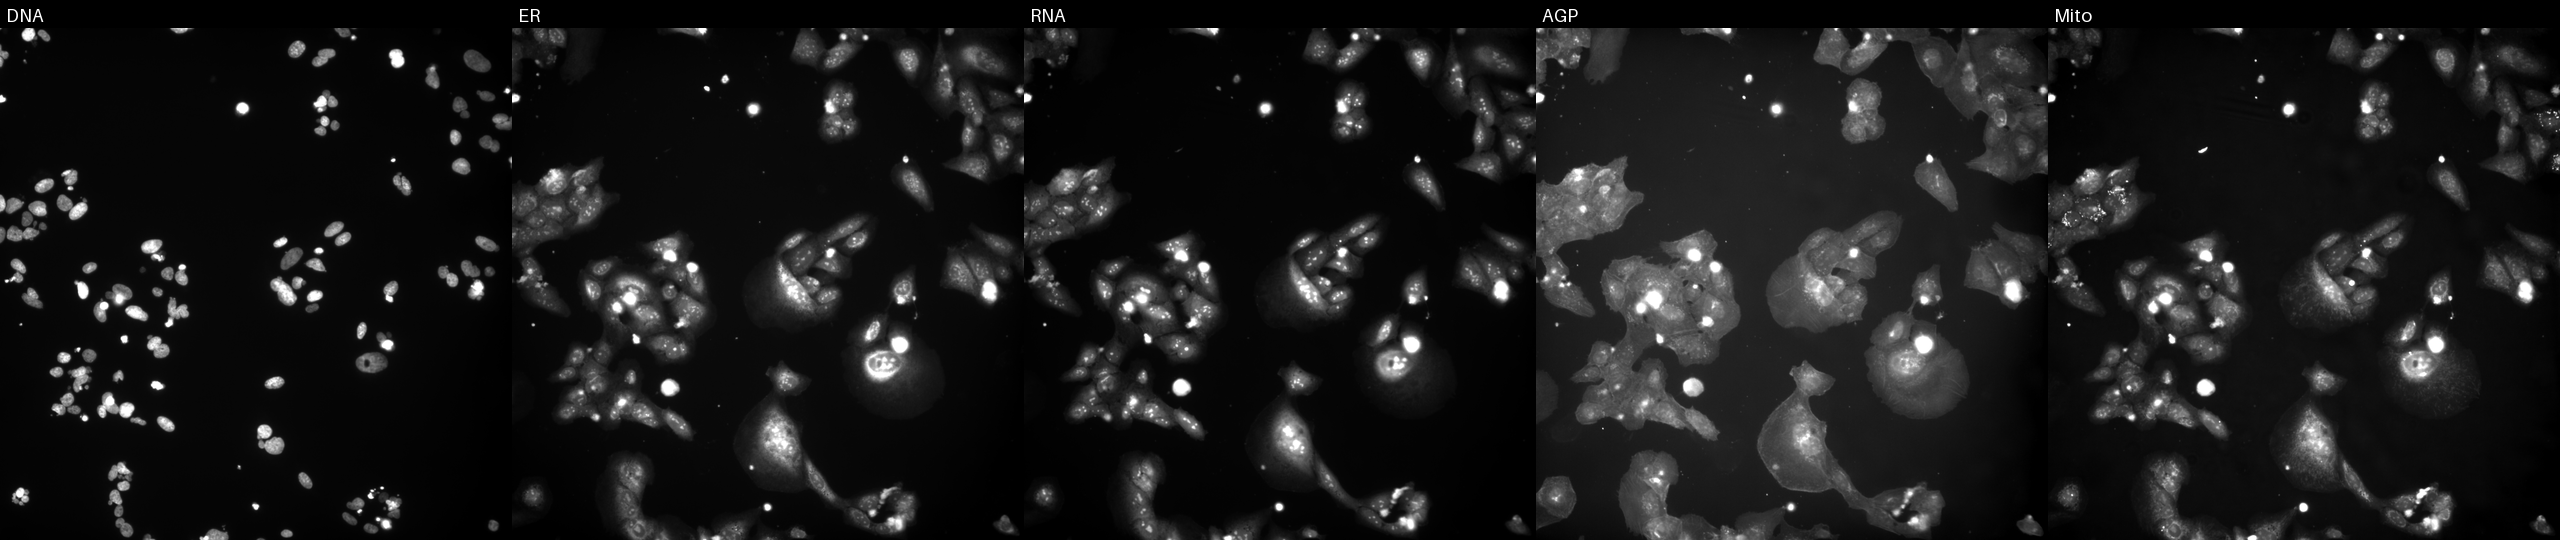
Channels (left→right): DNA (nuclei); ER (endoplasmic reticulum); RNA (nucleoli and cytoplasmic RNA); AGP (actin cytoskeleton, Golgi, and plasma membrane); Mito (mitochondria). U2OS osteosarcoma cells exposed to a small-molecule compound (InChIKey WPRLRLOBHZXBTE-UHFFFAOYSA-N). Cell Painting assay, JUMP-CP dataset. Source 9, plate GR00003382, well K33.